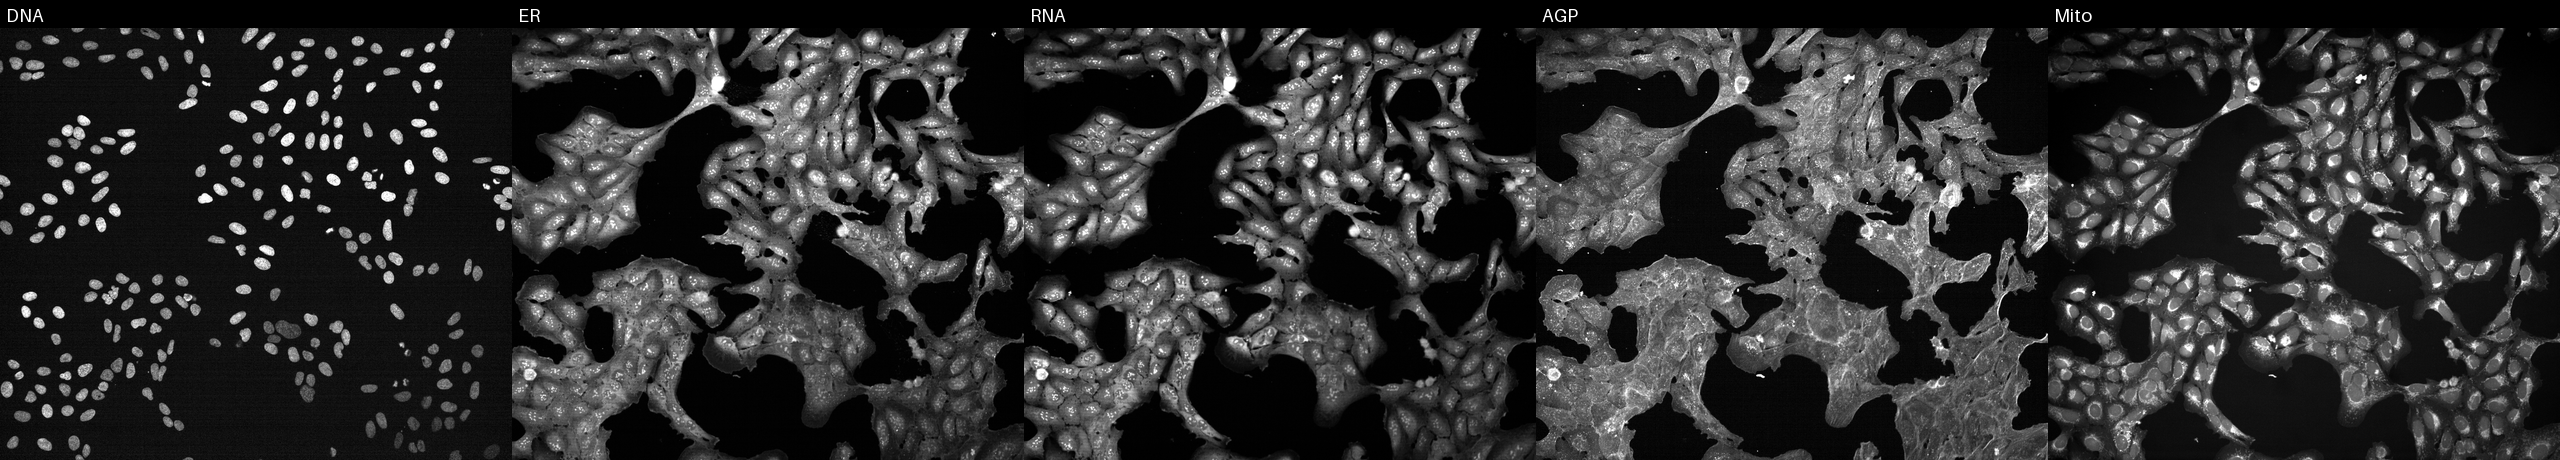
This image strip shows the five Cell Painting channels for a single field of U2OS cells perturbed with a small-molecule compound (InChIKey VHOGYURTWQBHIL-UHFFFAOYSA-N) (JUMP id JCP2022_094002). Panels show, left to right, DNA, ER, RNA, AGP, and Mito. Source 7, plate CP3-SC1-25, well N10.